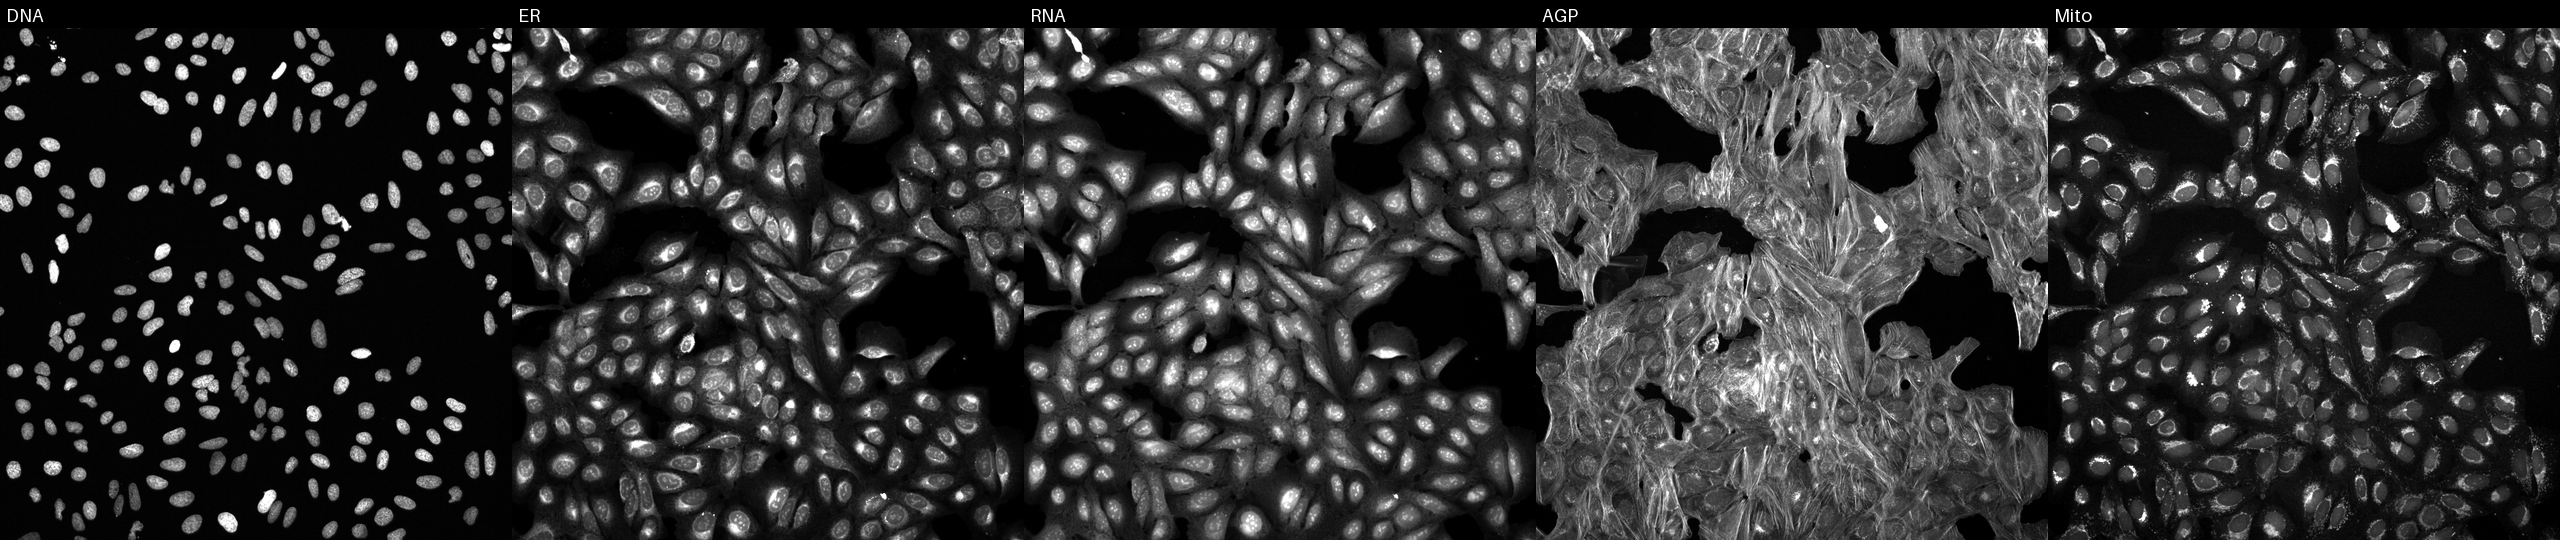
U2OS cells, Cell Painting assay, perturbed with a small-molecule compound (InChIKey FCMHKPSVXXVKBR-UHFFFAOYSA-N) (JUMP id JCP2022_019758). Panels show, left to right, DNA, ER, RNA, AGP, and Mito. Each panel is percentile-stretched 16-bit fluorescence. Source 6, plate 110000293083, well I13.